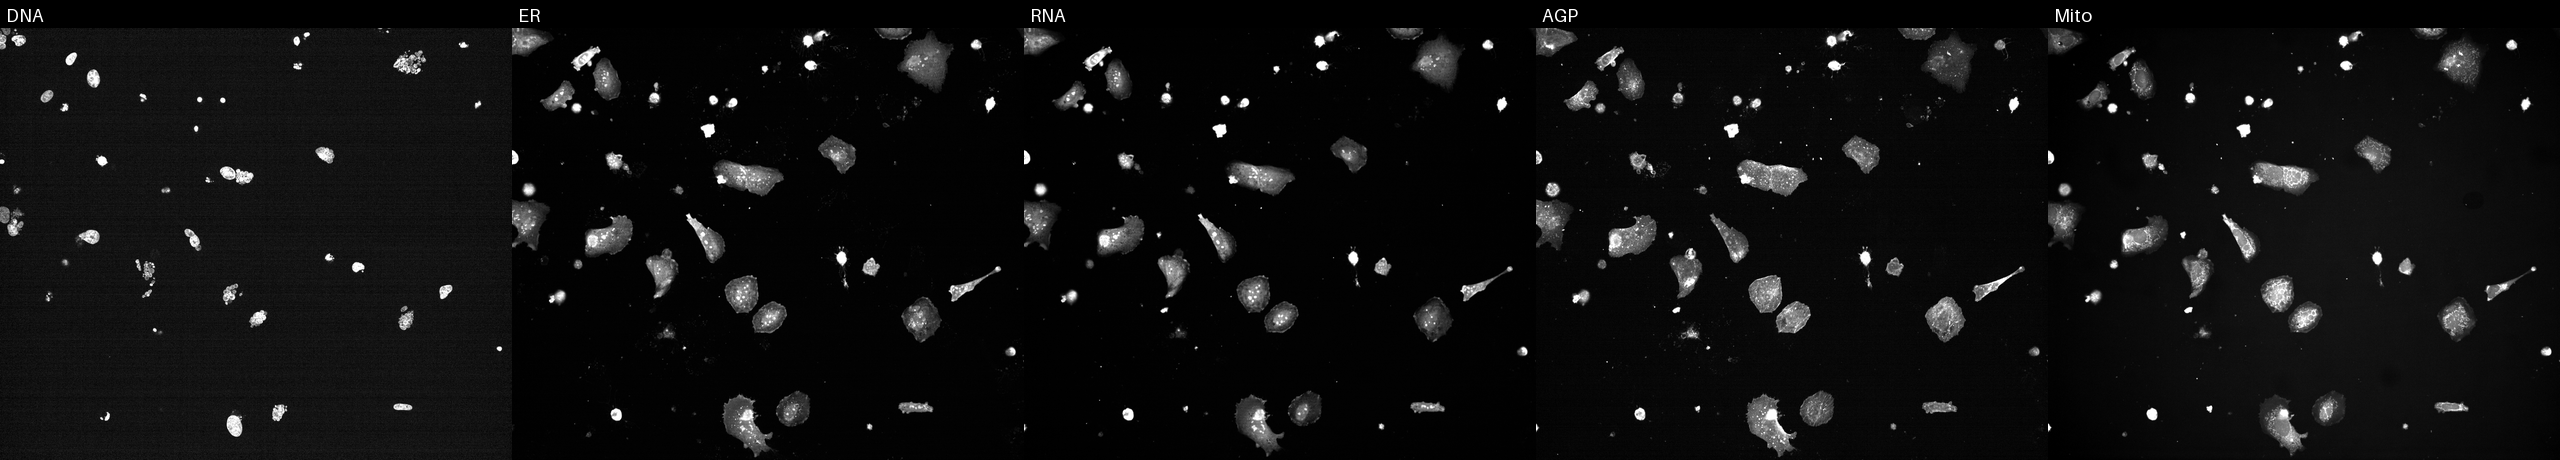
This image strip shows the five Cell Painting channels for a single field of U2OS cells exposed to a small-molecule compound (InChIKey IAKHMKGGTNLKSZ-UHFFFAOYSA-N) (JUMP id JCP2022_033814). Panels show, left to right, DNA, ER, RNA, AGP, and Mito. Source 7, plate CP2-SC1-25, well F19.